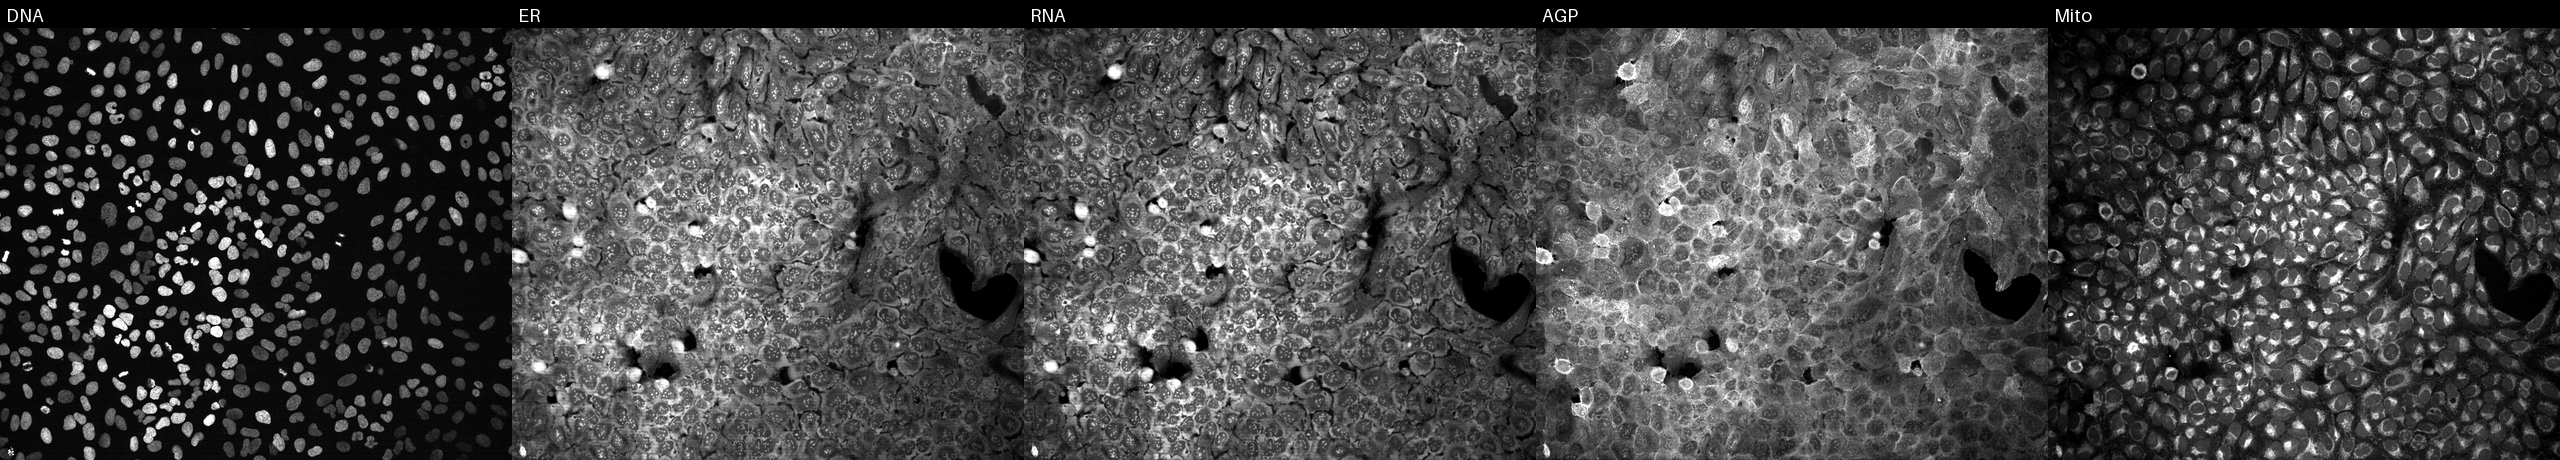
JUMP Cell Painting — CRISPR plate. U2OS cells treated with DMSO vehicle only (negative control) (JUMP id JCP2022_033924). Panels show, left to right, Hoechst 33342, concanavalin A, SYTO 14, phalloidin and WGA, MitoTracker.